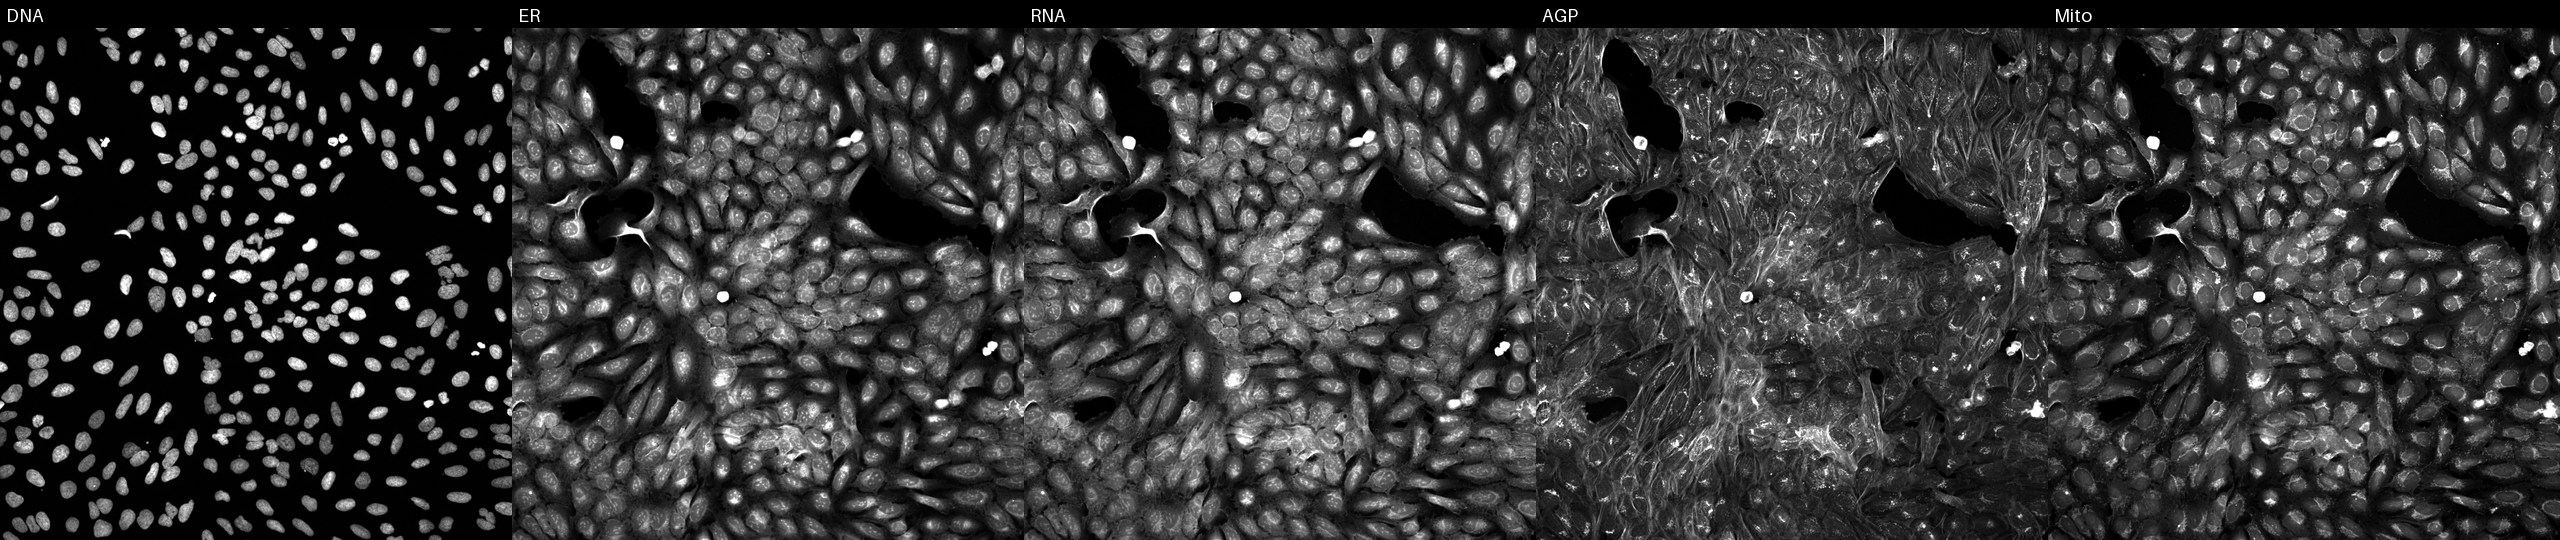
High-content fluorescence microscopy (Cell Painting). Cell line: U2OS. Perturbation: perturbed with a small-molecule compound (InChIKey HLQQCHRMSZZLHJ-UHFFFAOYSA-N) [SMILES: Cc1ccc2c(c1)nnn2C1CCN(CC(=O)N2CCN(c3ccc(F)cc3)CC2)CC1] (JUMP id JCP2022_031017). Panels show, left to right, DNA, ER, RNA, AGP, and Mito. Source 5, plate APTJUM105, well H09.